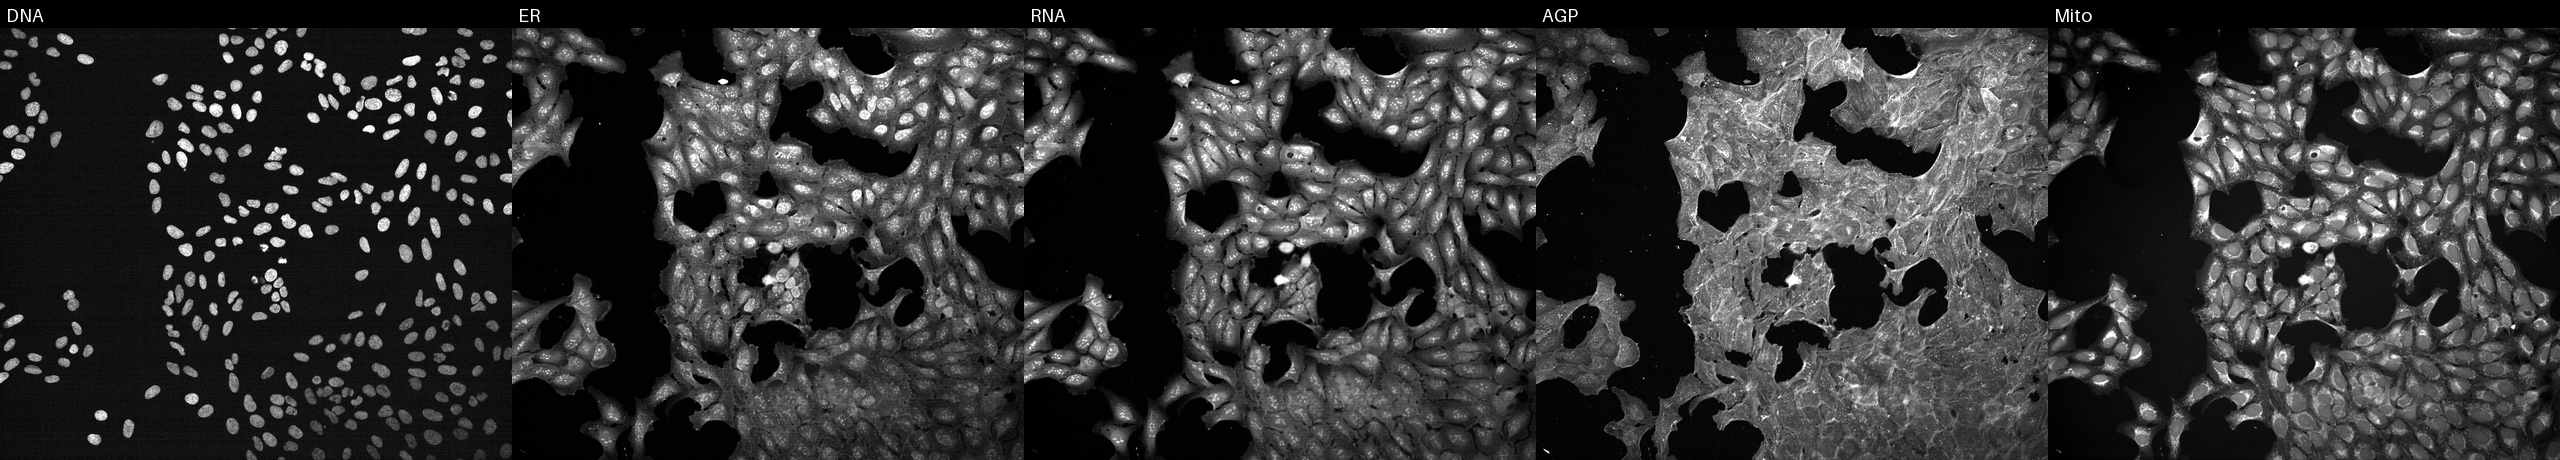
The five panels, left to right, show DNA (nuclei); ER (endoplasmic reticulum); RNA (nucleoli and cytoplasmic RNA); AGP (actin cytoskeleton, Golgi, and plasma membrane); Mito (mitochondria). U2OS osteosarcoma cells treated with a small-molecule compound (InChIKey HWHLPVGTWGOCJO-UHFFFAOYSA-N) [SMILES: OC(CCN1CCCCC1)(c1ccccc1)C1CCCCC1]. Cell Painting assay, JUMP-CP dataset.